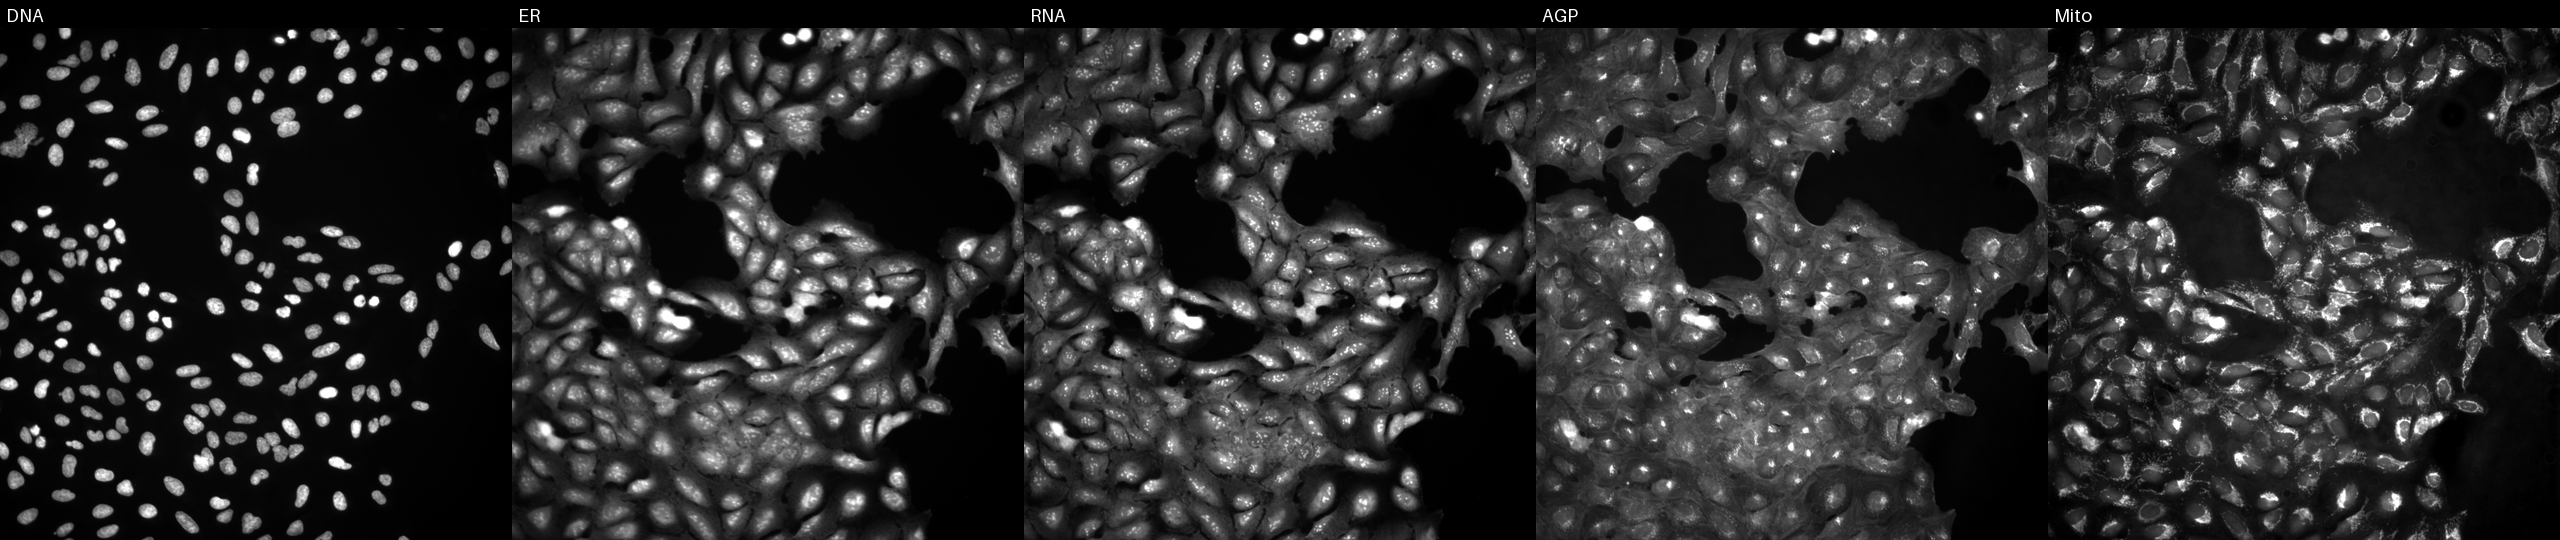
High-content fluorescence microscopy (Cell Painting). Cell line: U2OS. Perturbation: untreated (empty-well control) (JUMP id JCP2022_999999). Channels (left→right): DNA (nuclei); ER (endoplasmic reticulum); RNA (nucleoli and cytoplasmic RNA); AGP (actin cytoskeleton, Golgi, and plasma membrane); Mito (mitochondria).